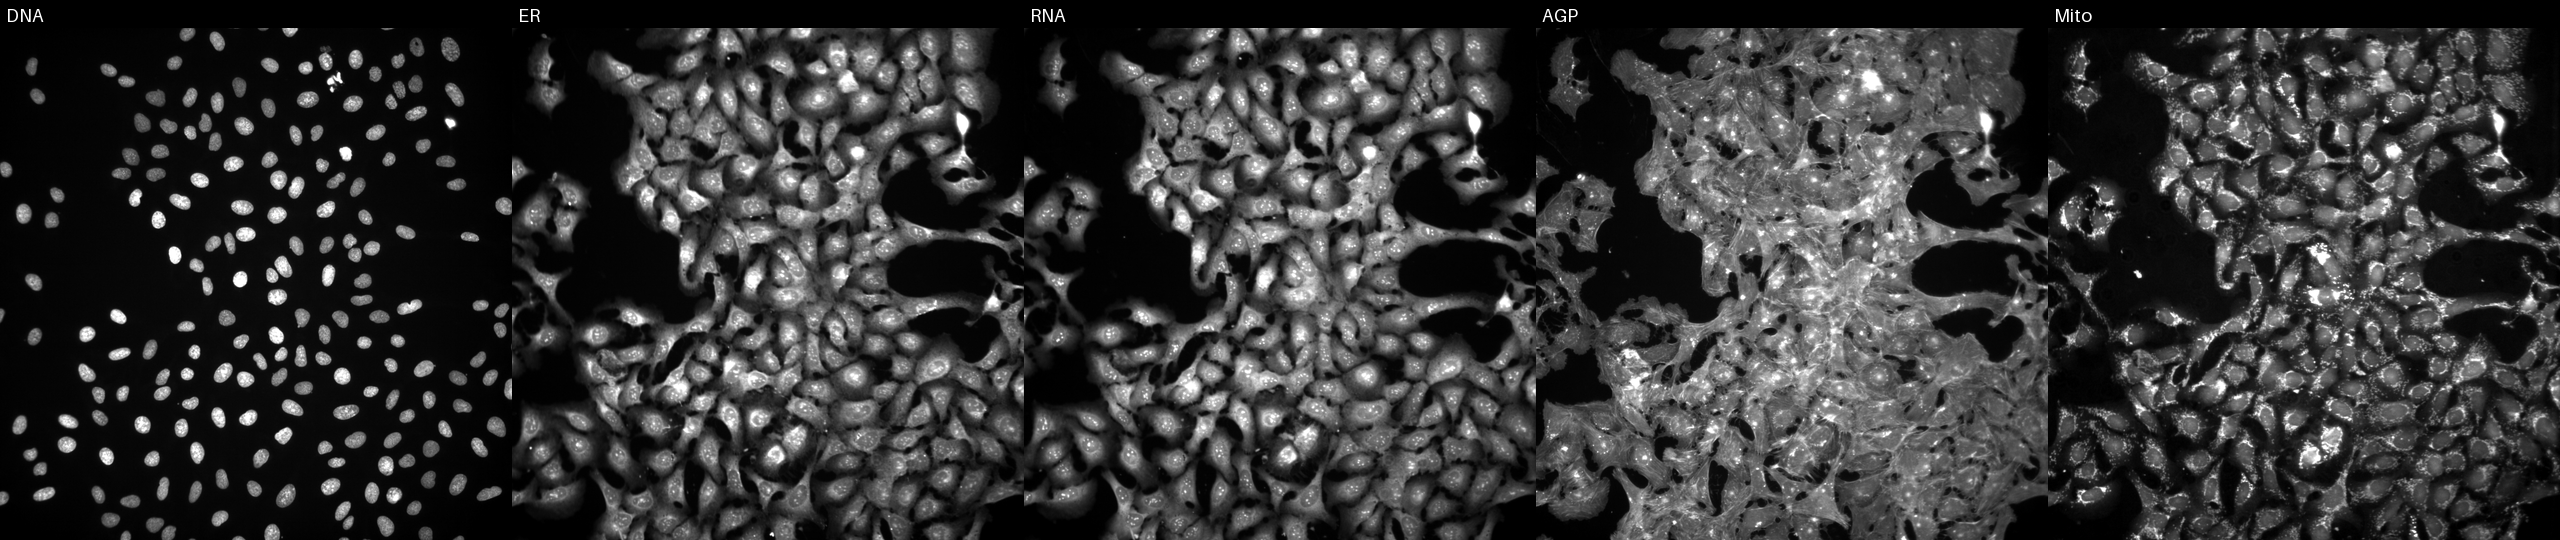
Panels show, left to right, DNA, ER, RNA, AGP, and Mito. U2OS osteosarcoma cells exposed to the positive-control compound FK-866 (JUMP id JCP2022_046054). Cell Painting assay, JUMP-CP dataset. Source 3, plate BR5867b3, well L01.